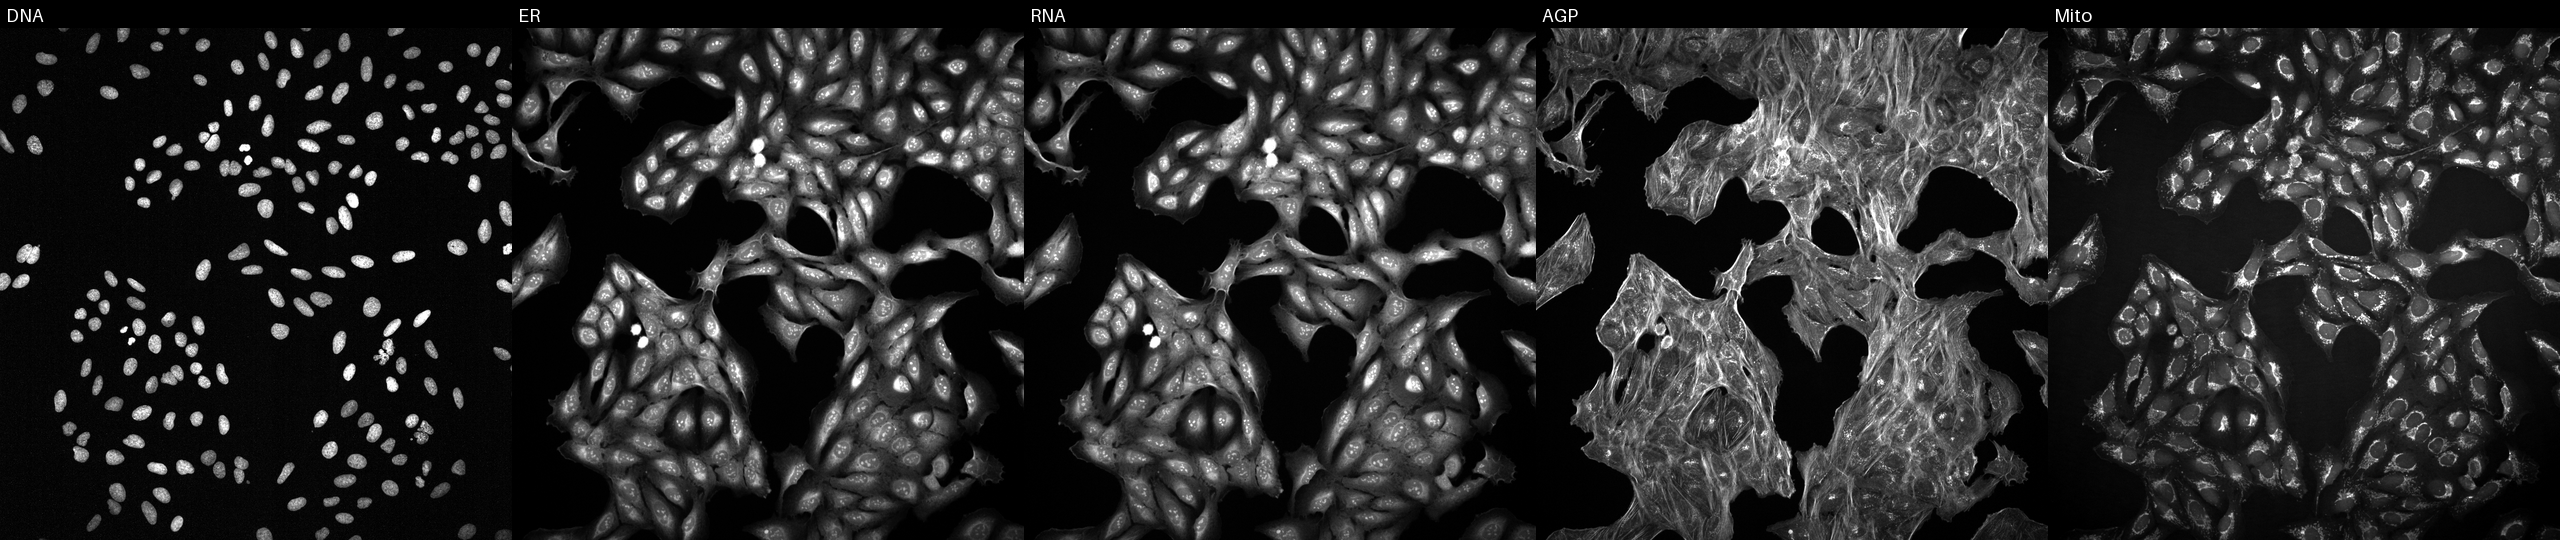
The five panels, left to right, show DNA, ER, RNA, AGP, and Mito. U2OS osteosarcoma cells exposed to a small-molecule compound (JUMP id JCP2022_018074). Cell Painting assay, JUMP-CP dataset.